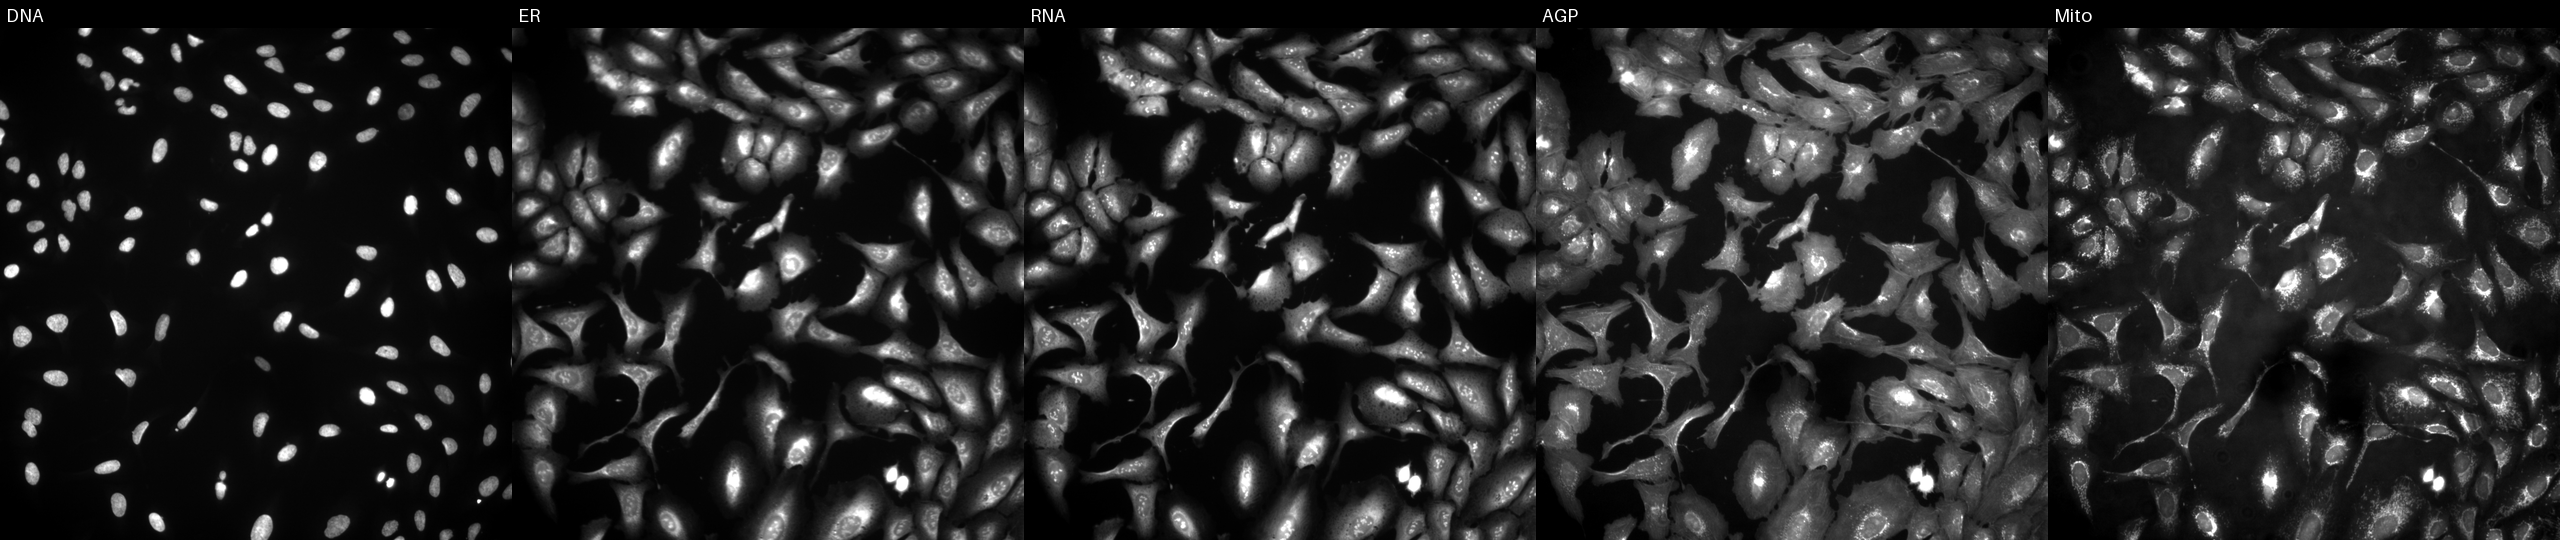
Panels show, left to right, DNA, ER, RNA, AGP, and Mito. U2OS osteosarcoma cells overexpressing HADHB via ORF transduction (JUMP id JCP2022_909725). Cell Painting assay, JUMP-CP dataset. Source 4, plate BR00124790, well B07.